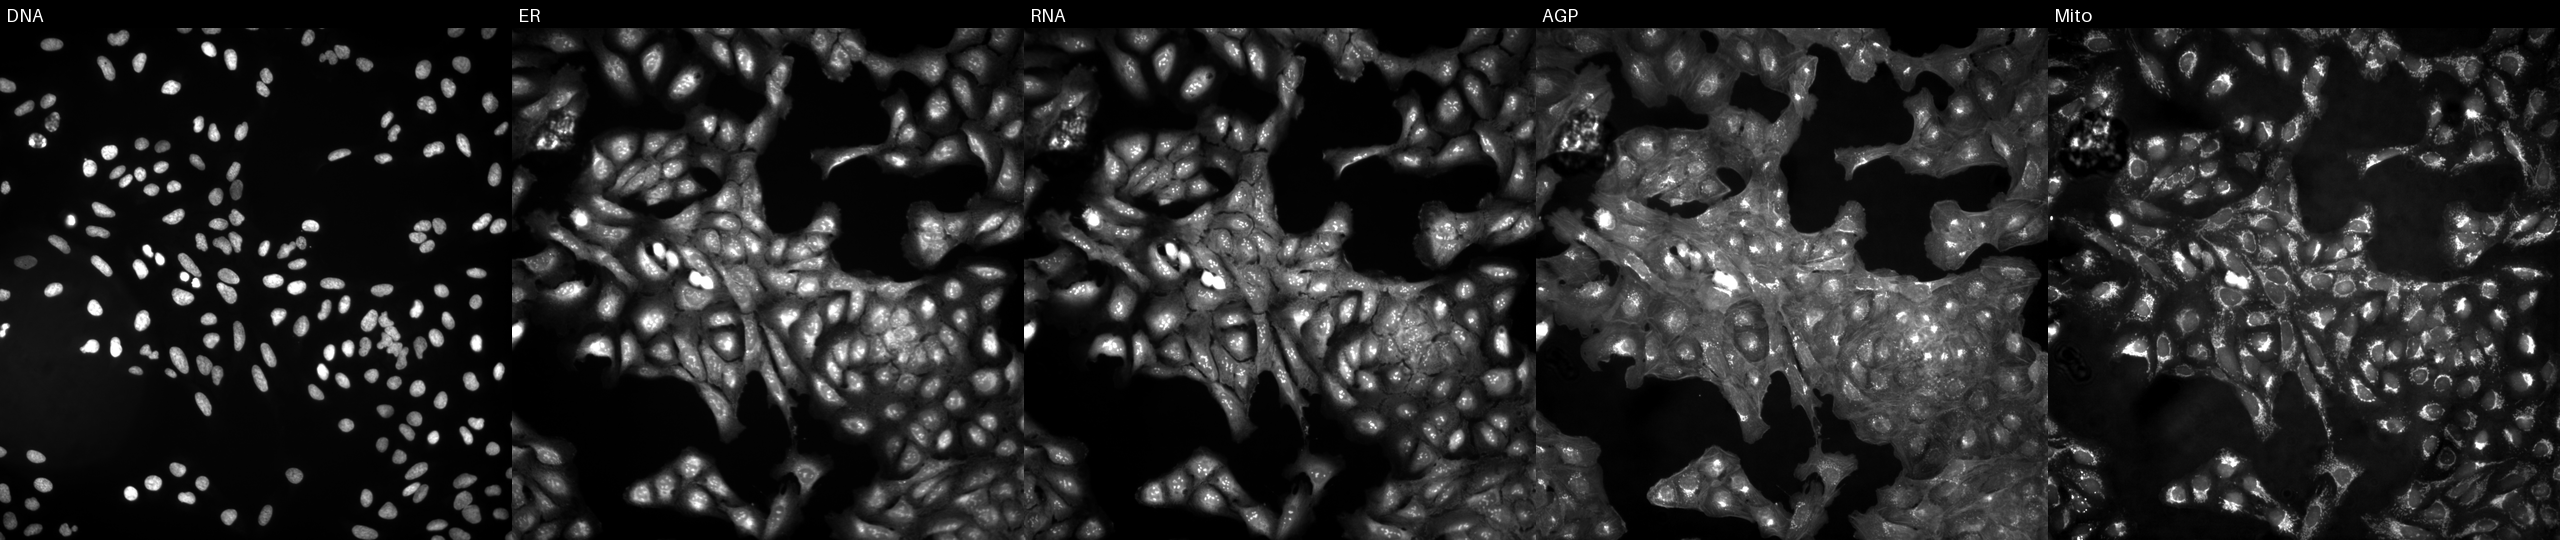
JUMP Cell Painting — ORF plate. U2OS cells untreated (empty-well control) (JUMP id JCP2022_999999). Channels (left→right): DNA, ER, RNA, AGP, and Mito. Source 4, plate BR00123946, well M13.